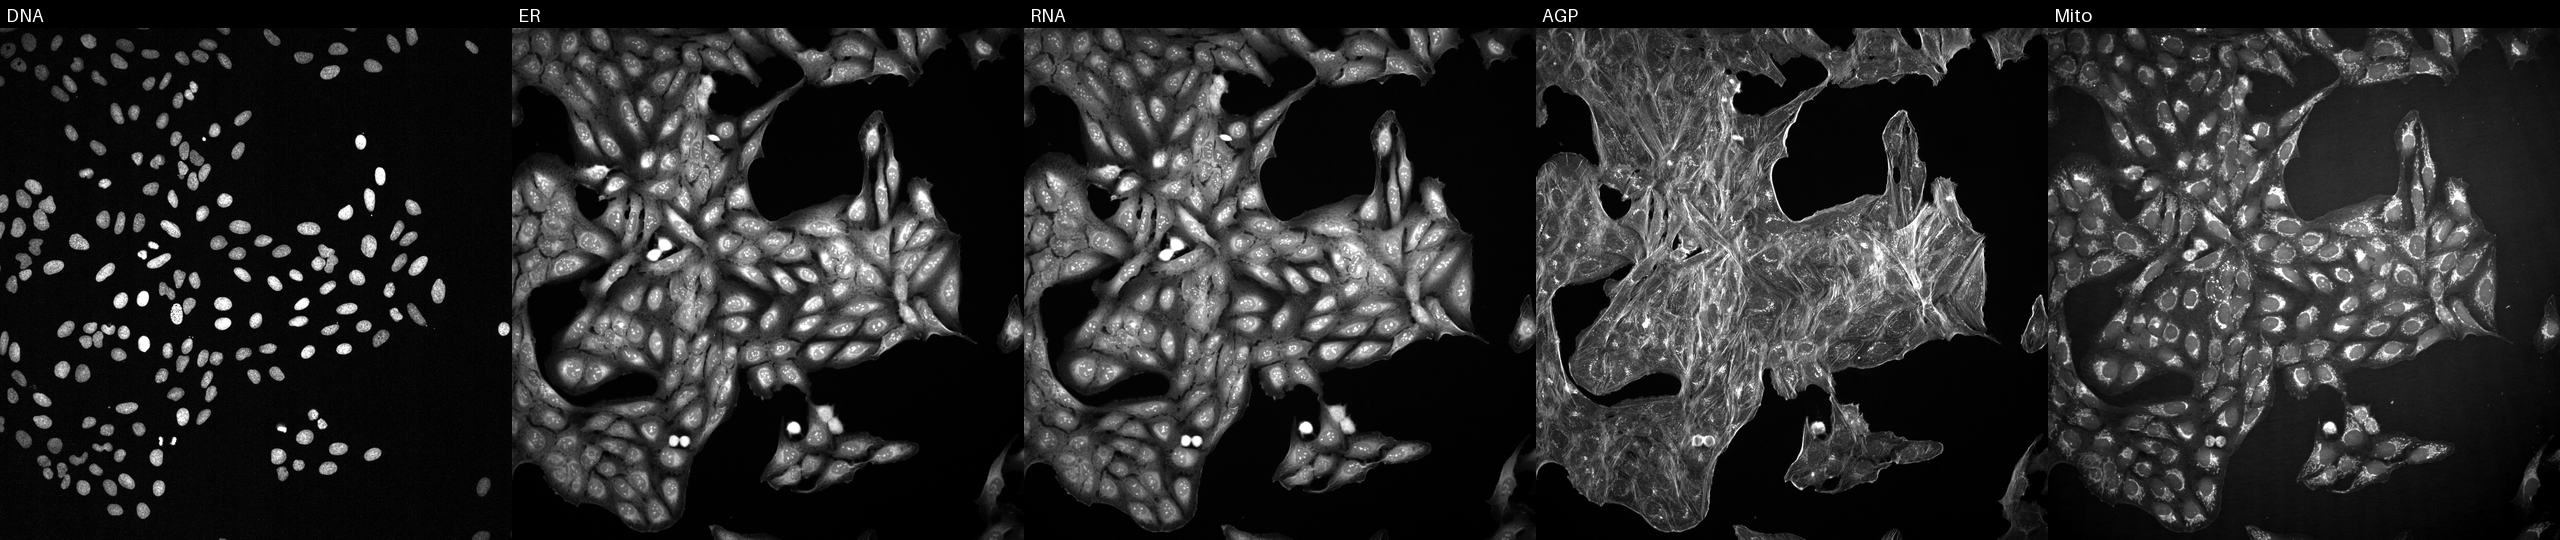
High-content fluorescence microscopy (Cell Painting). Cell line: U2OS. Perturbation: perturbed with a small-molecule compound (InChIKey ZQPXNYLXYNRFNP-UHFFFAOYSA-N) [SMILES: O=[N+]([O-])c1ccc2[nH]c(COCc3nc4cc([N+](=O)[O-])ccc4[nH]3)nc2c1]. Channels (left→right): DNA, ER, RNA, AGP, and Mito.